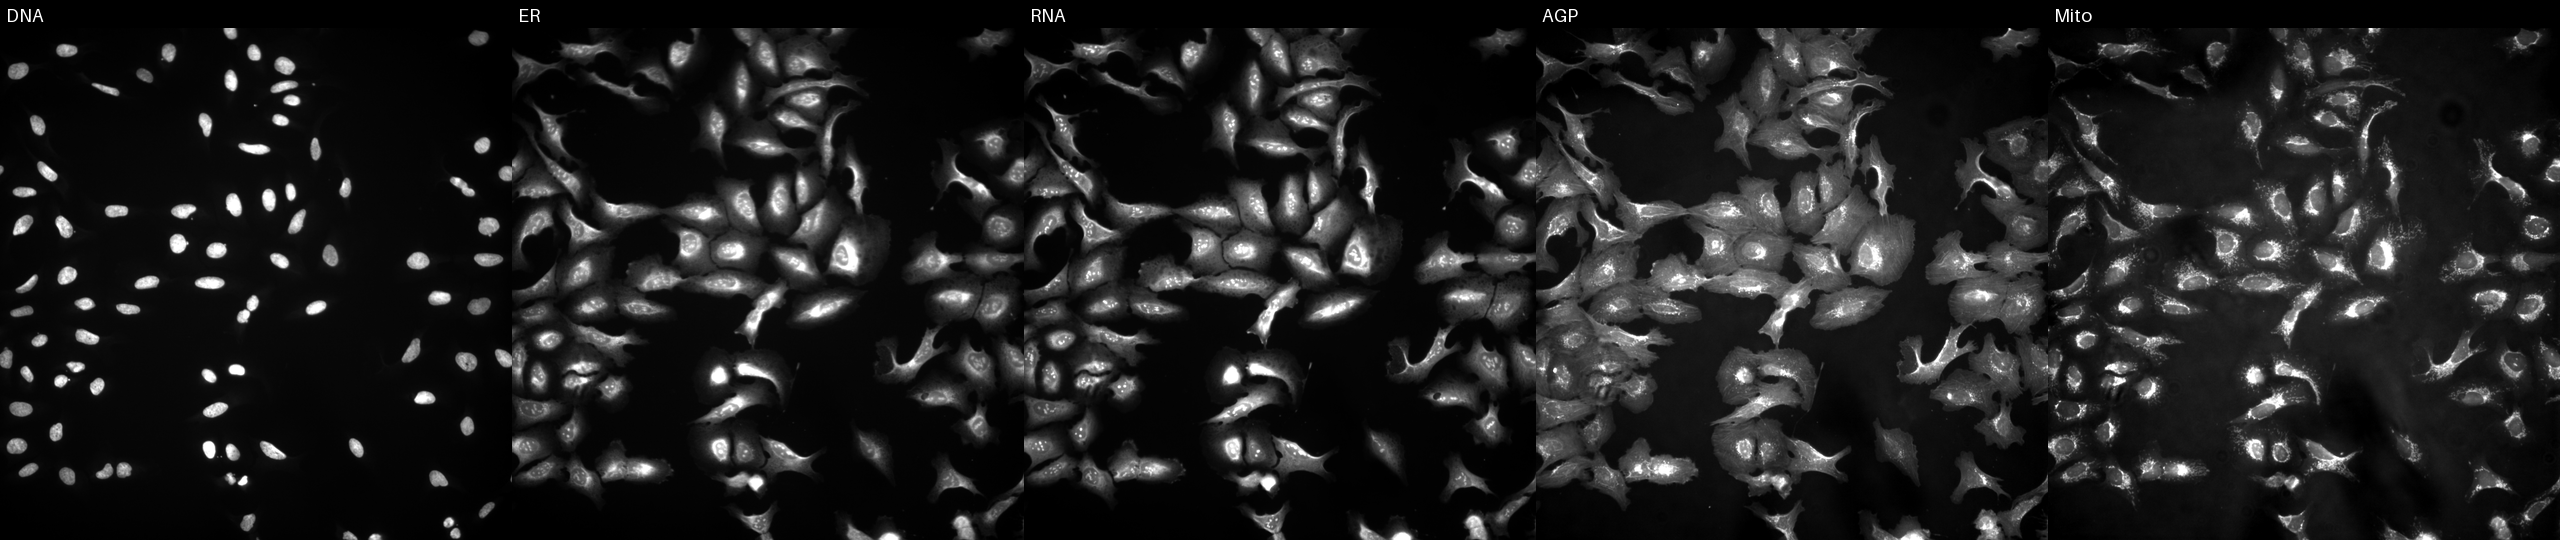
High-content fluorescence microscopy (Cell Painting). Cell line: U2OS. Perturbation: transduced with an ORF construct for FBXL5 (JUMP id JCP2022_907485). The five panels, left to right, show DNA, ER, RNA, AGP, and Mito.